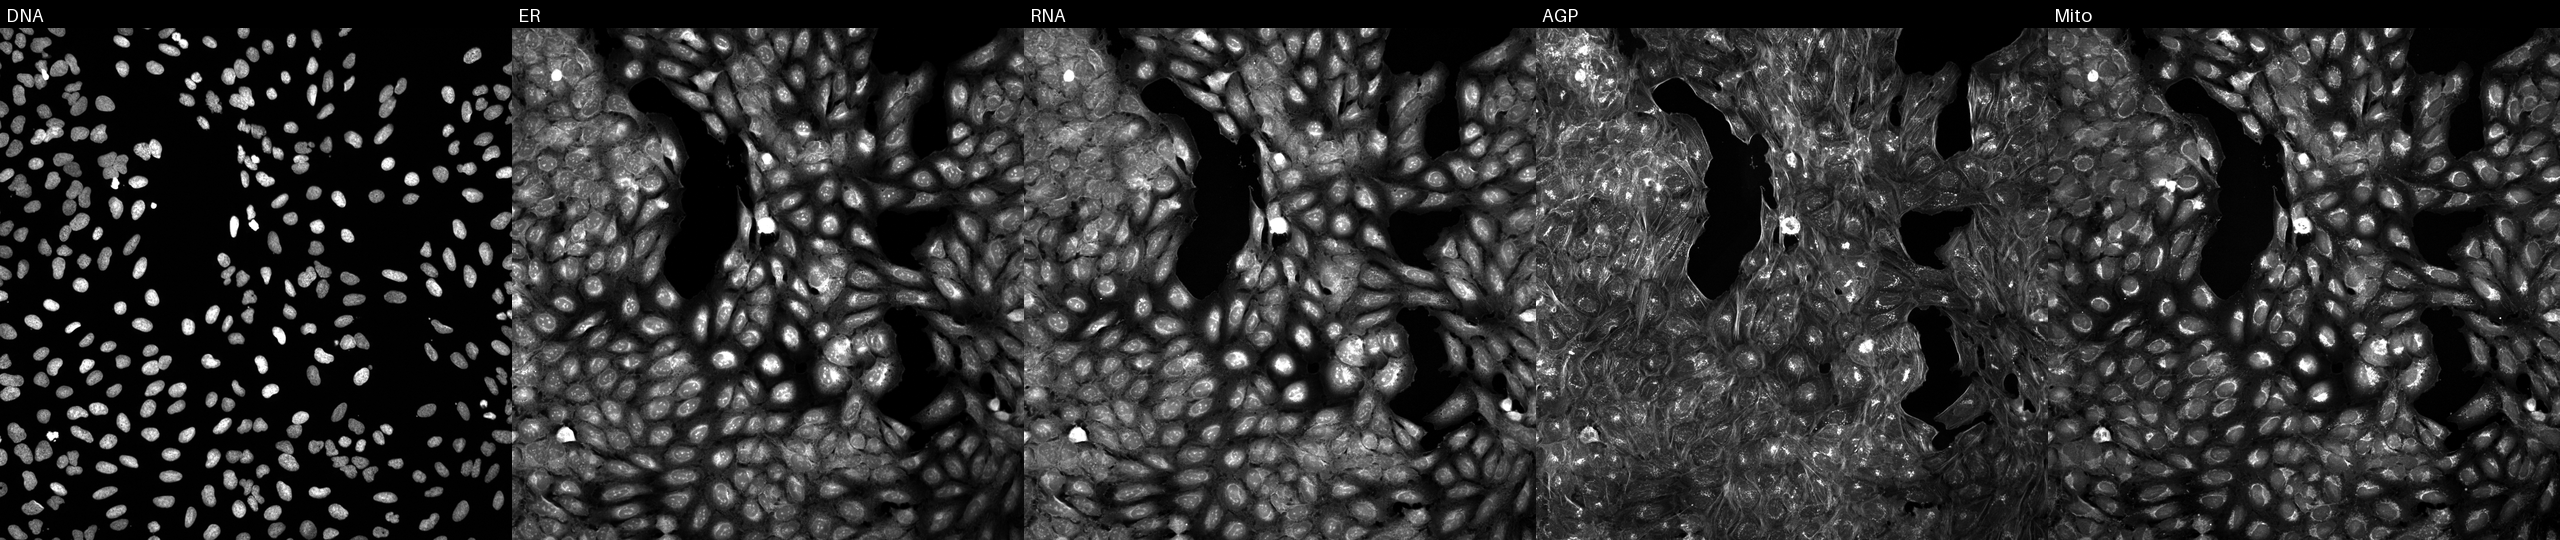
This image strip shows the five Cell Painting channels for a single field of U2OS cells perturbed with a small-molecule compound (InChIKey ZNKMYYWRXLSHES-UHFFFAOYSA-N) (JUMP id JCP2022_114450). Channels (left→right): DNA (nuclei); ER (endoplasmic reticulum); RNA (nucleoli and cytoplasmic RNA); AGP (actin cytoskeleton, Golgi, and plasma membrane); Mito (mitochondria).